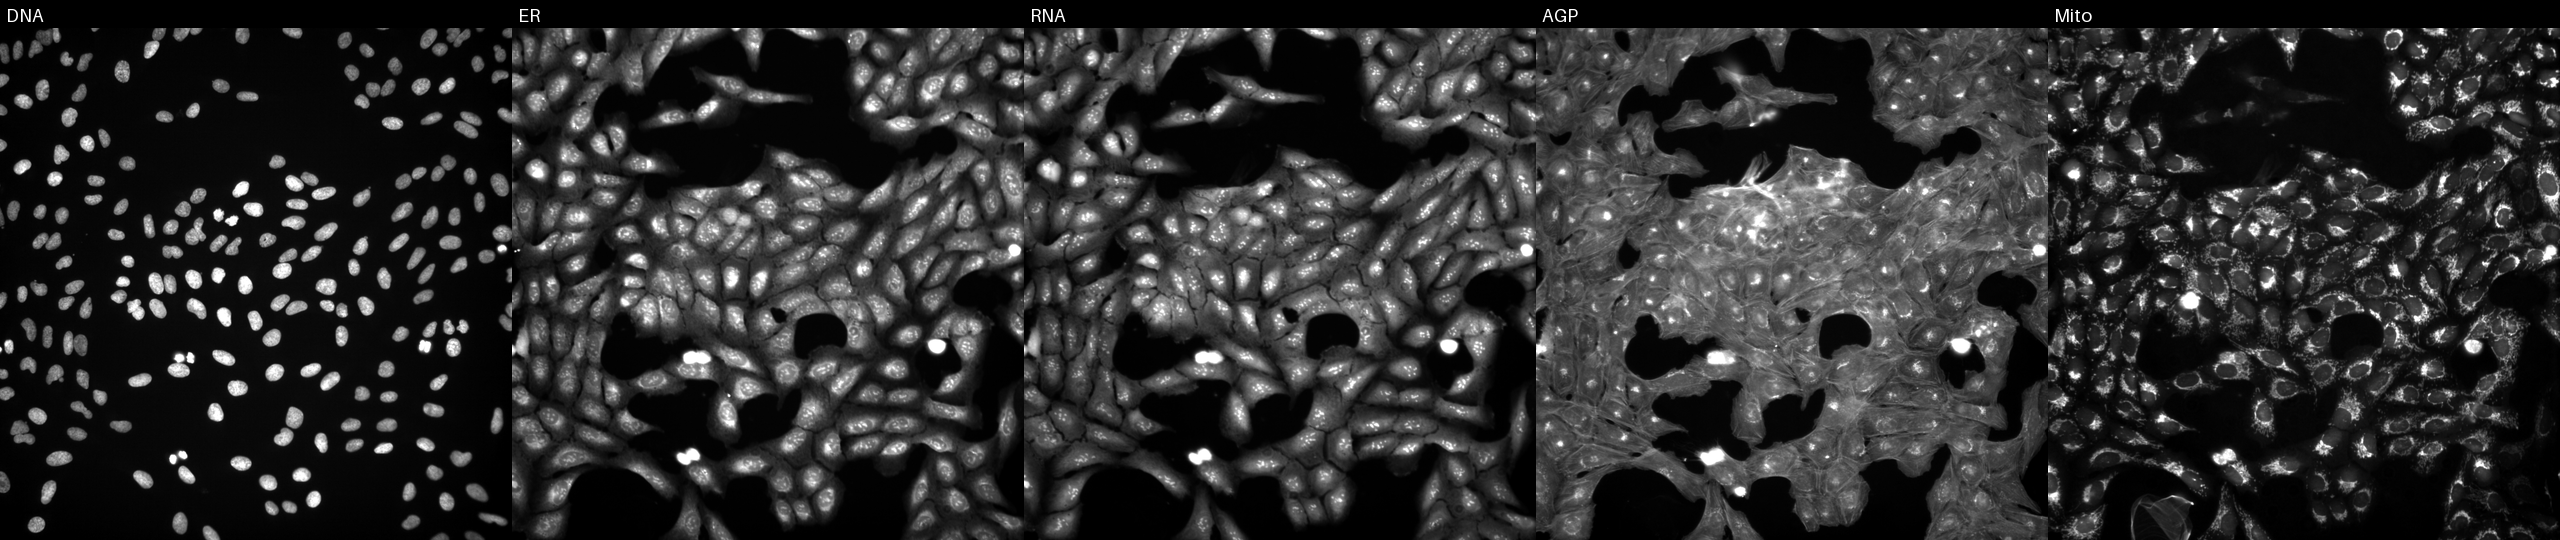
JUMP Cell Painting — TARGET2 plate. U2OS cells perturbed with a small-molecule compound (InChIKey VDQLKIBLTMPAHI-UHFFFAOYSA-N) [SMILES: CC(C)C(=O)c1ccc(O)c(O)c1] (JUMP id JCP2022_093289). Channels (left→right): Hoechst 33342, concanavalin A, SYTO 14, phalloidin and WGA, MitoTracker.